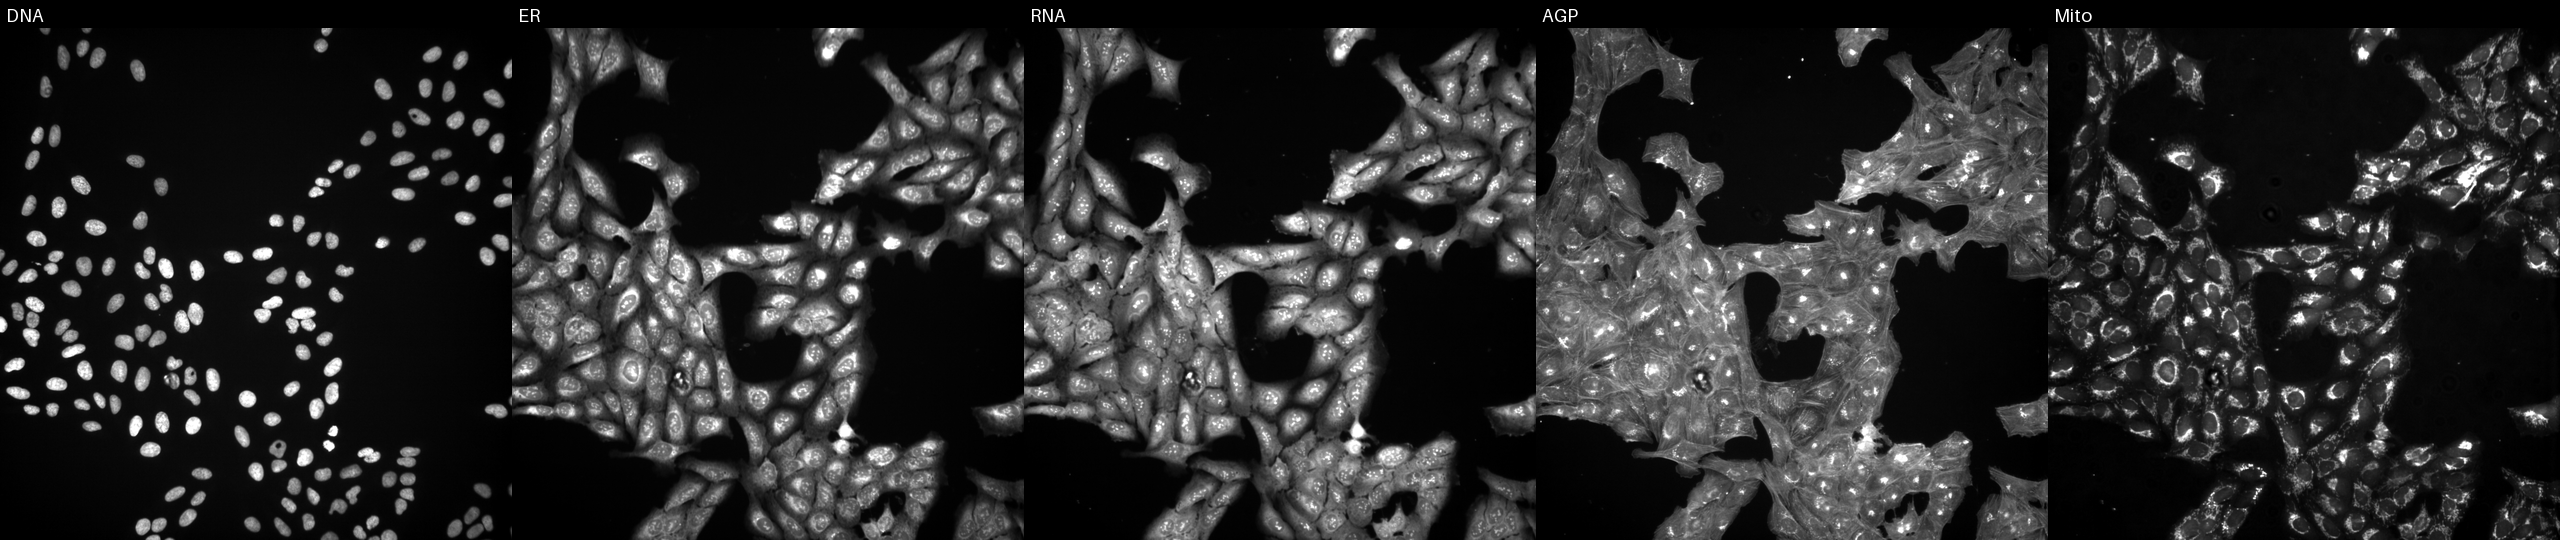
Five-channel Cell Painting image of U2OS cells treated with a small-molecule compound (InChIKey LABWPXGJSIXKRE-UHFFFAOYSA-N). Panels show, left to right, DNA, ER, RNA, AGP, and Mito.